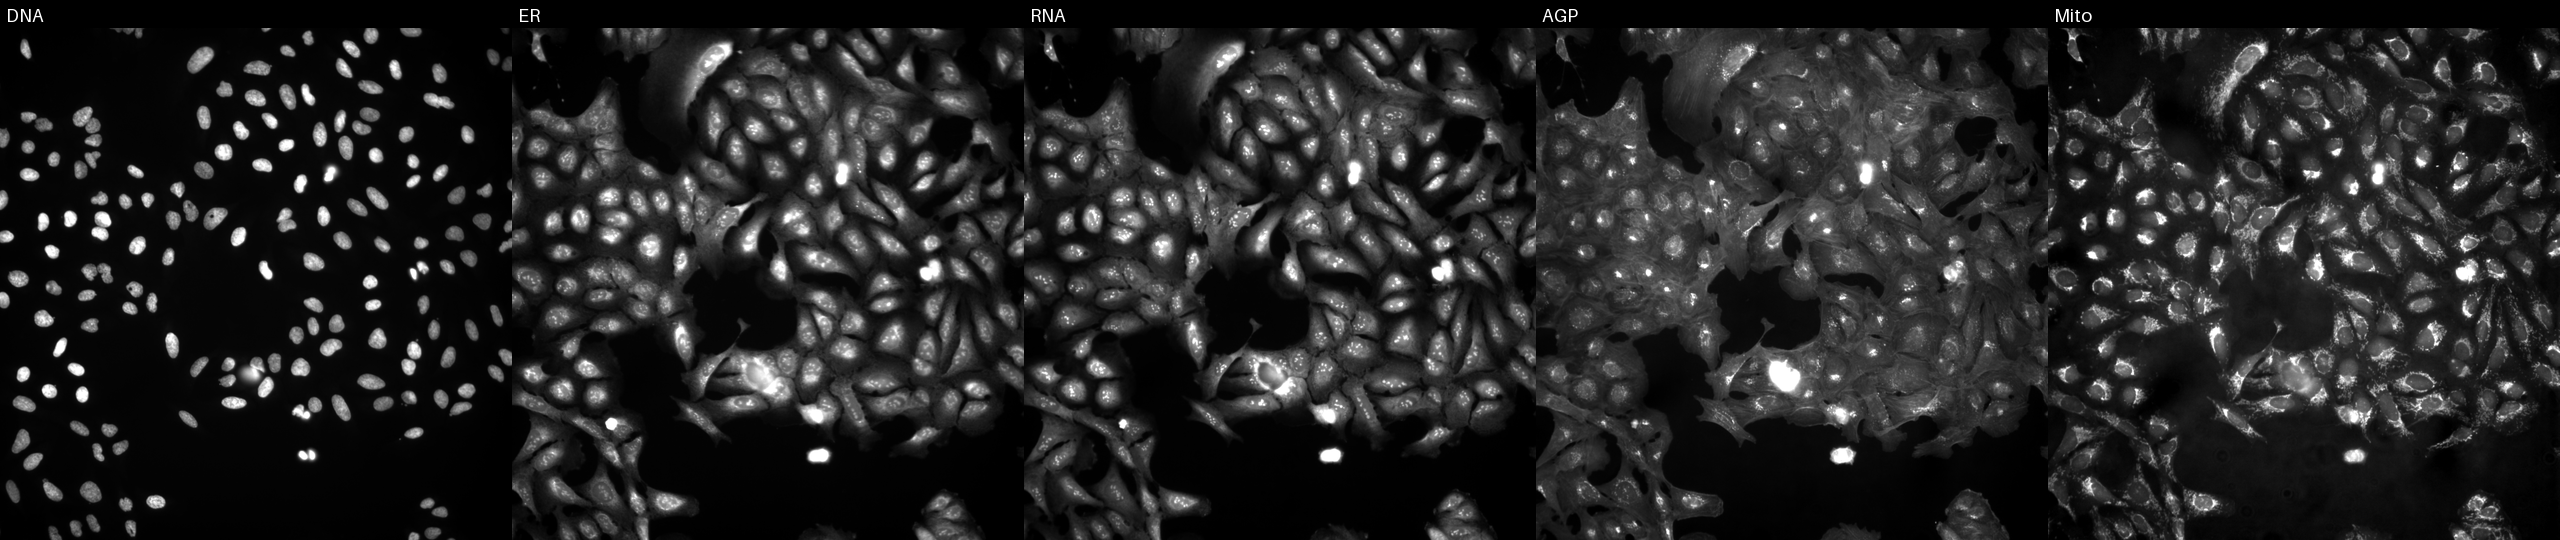
U2OS cells, Cell Painting assay, untreated (empty-well control). Panels show, left to right, DNA (nuclei); ER (endoplasmic reticulum); RNA (nucleoli and cytoplasmic RNA); AGP (actin cytoskeleton, Golgi, and plasma membrane); Mito (mitochondria). Each panel is percentile-stretched 16-bit fluorescence. Source 4, plate BR00123946, well D17.